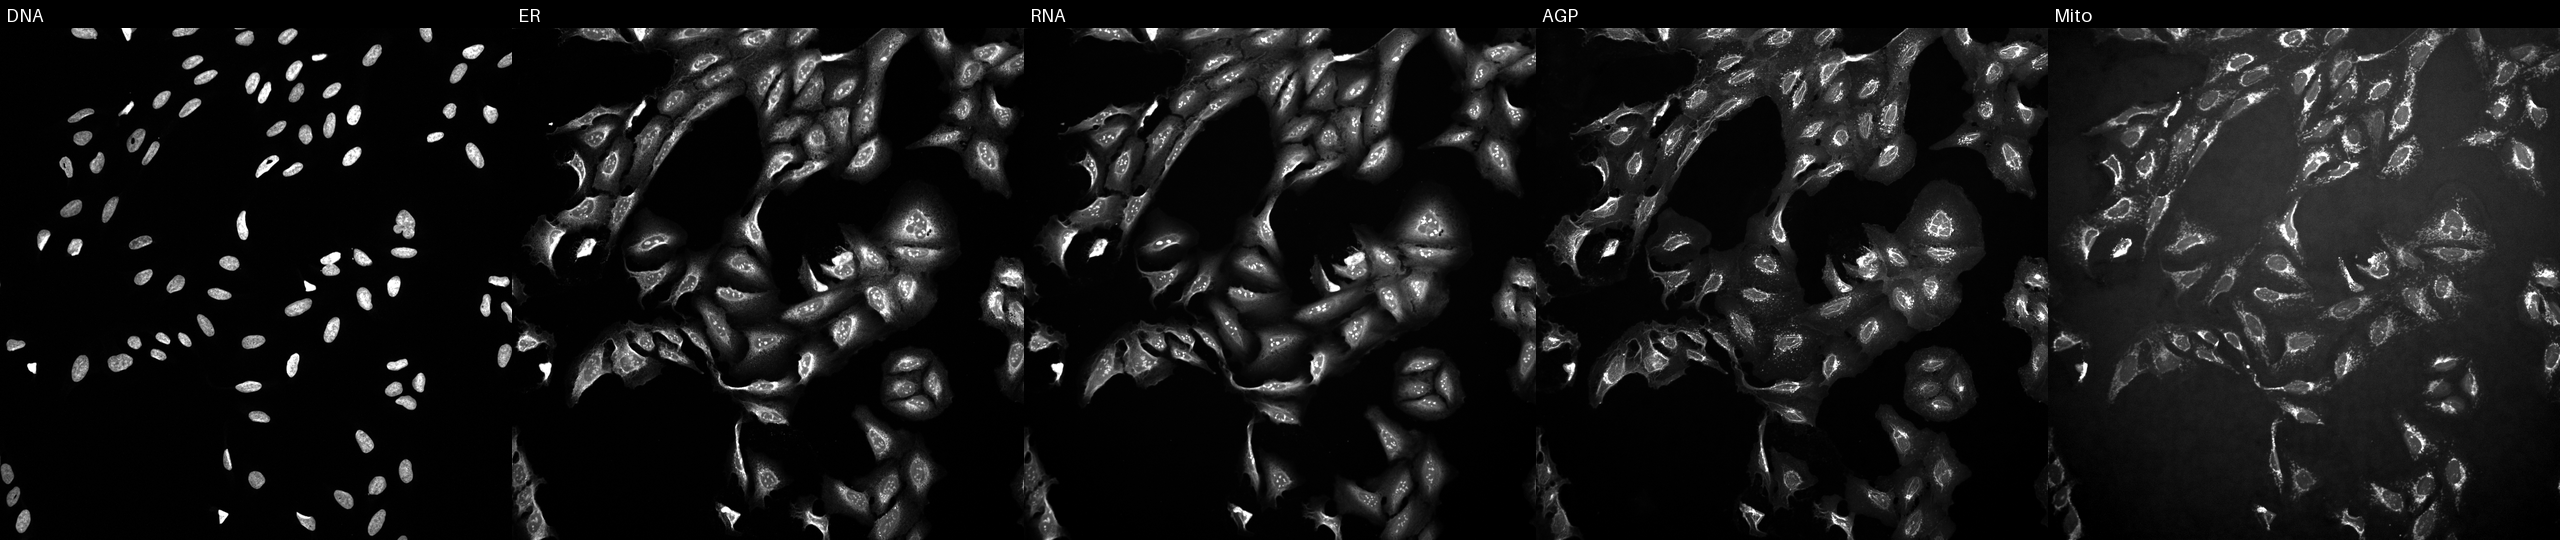
JUMP Cell Painting — TARGET2 plate. U2OS cells exposed to a small-molecule compound (InChIKey BOFQWVMAQOTZIW-UHFFFAOYSA-N) (JUMP id JCP2022_007613). From left to right: Hoechst 33342, concanavalin A, SYTO 14, phalloidin and WGA, MitoTracker.